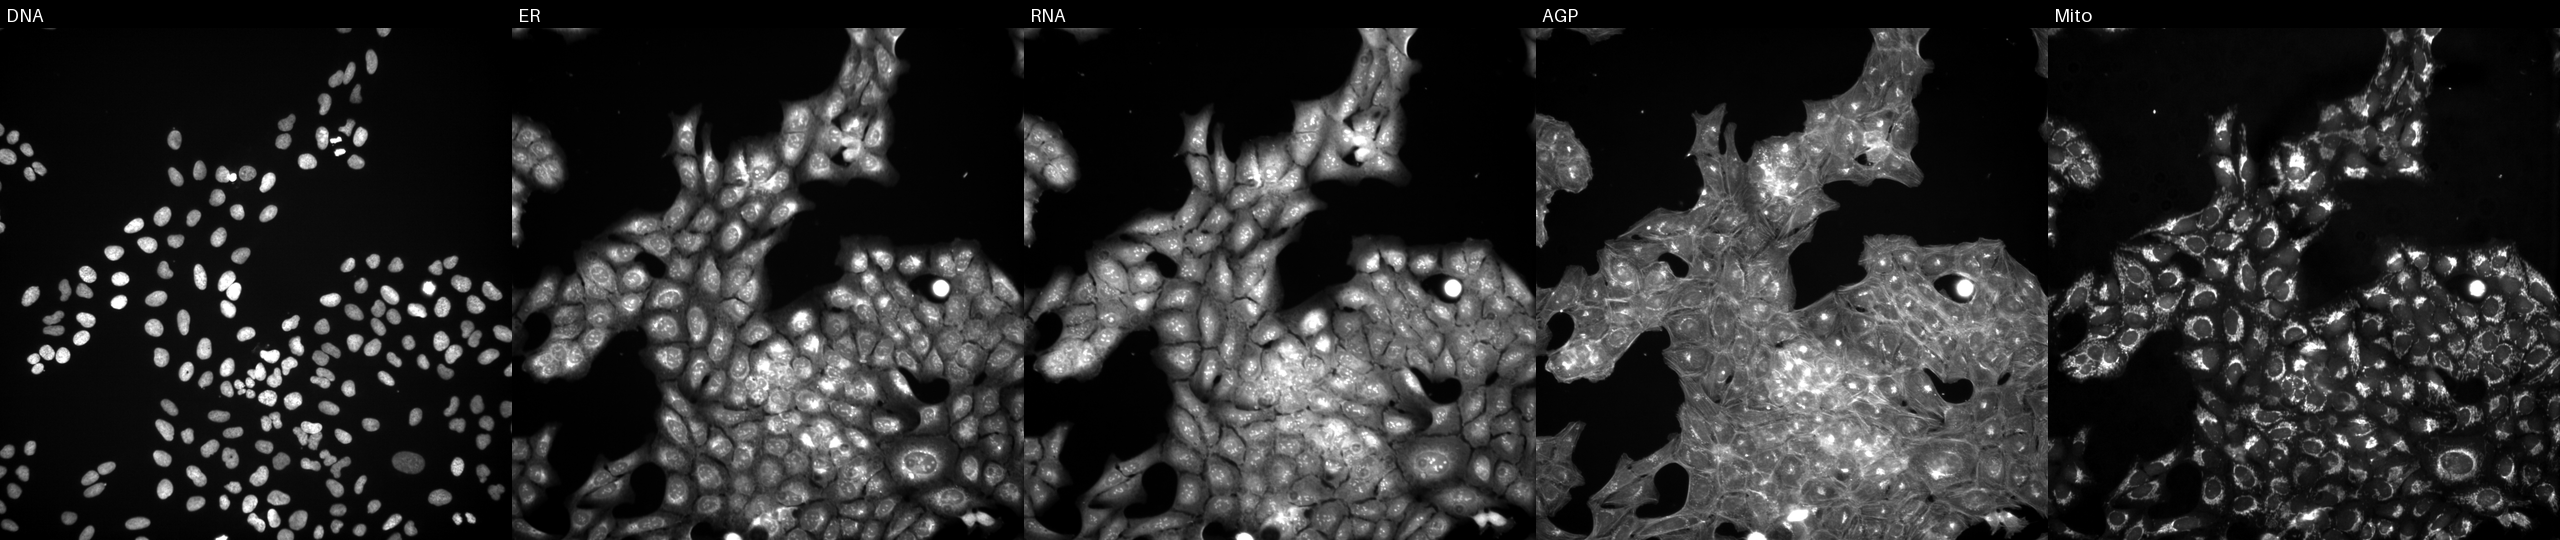
High-content fluorescence microscopy (Cell Painting). Cell line: U2OS. Perturbation: treated with a small-molecule compound (InChIKey REZGGXNDEMKIQB-UHFFFAOYSA-N) (JUMP id JCP2022_077927). Panels show, left to right, DNA (nuclei); ER (endoplasmic reticulum); RNA (nucleoli and cytoplasmic RNA); AGP (actin cytoskeleton, Golgi, and plasma membrane); Mito (mitochondria). Source 3, plate JCPQC053, well O17.